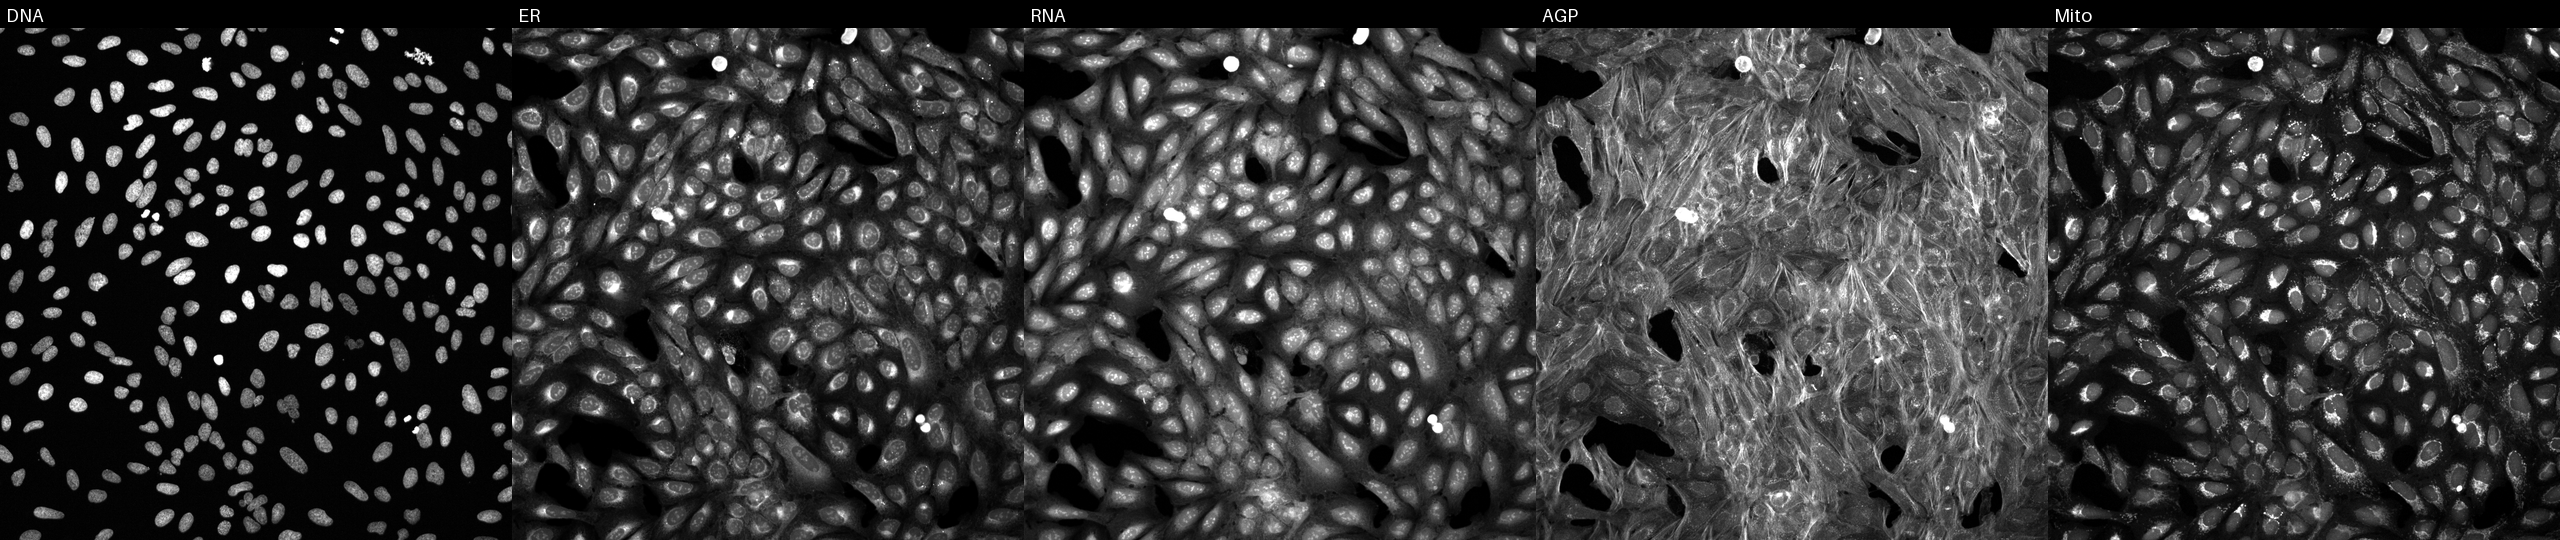
High-content fluorescence microscopy (Cell Painting). Cell line: U2OS. Perturbation: exposed to DMSO alone as a negative control (JUMP id JCP2022_033924). From left to right: DNA, ER, RNA, AGP, and Mito.